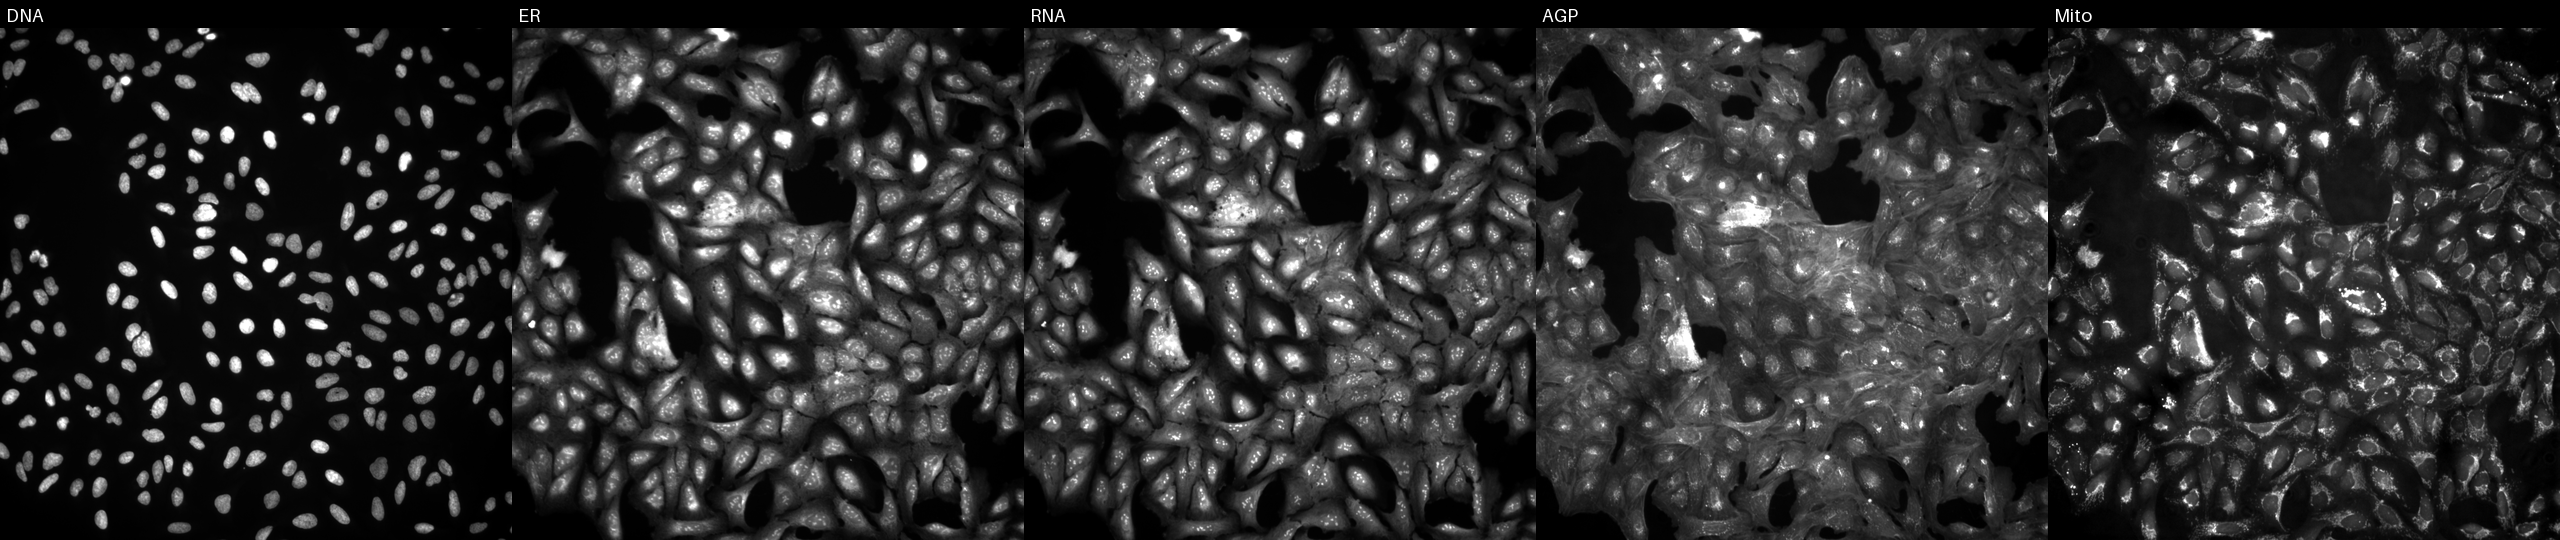
Five-channel Cell Painting image of U2OS cells in an empty control well (no perturbation). From left to right: DNA, ER, RNA, AGP, and Mito.